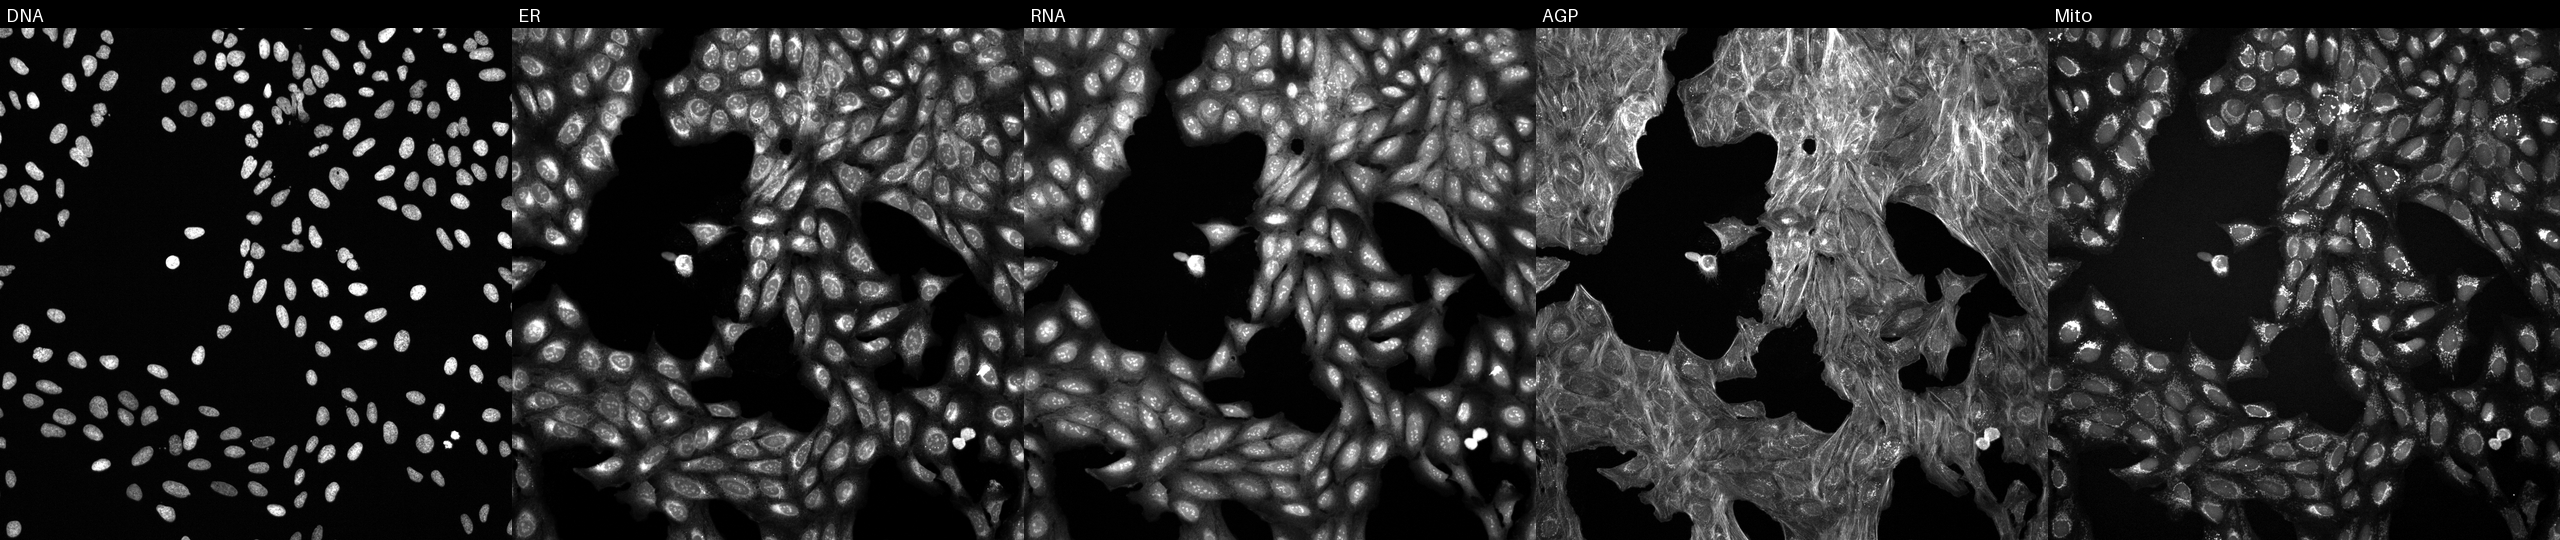
Five-channel Cell Painting image of U2OS cells exposed to a small-molecule compound (InChIKey WOPIQAVOGBCCQG-UHFFFAOYSA-N). From left to right: DNA, ER, RNA, AGP, and Mito.